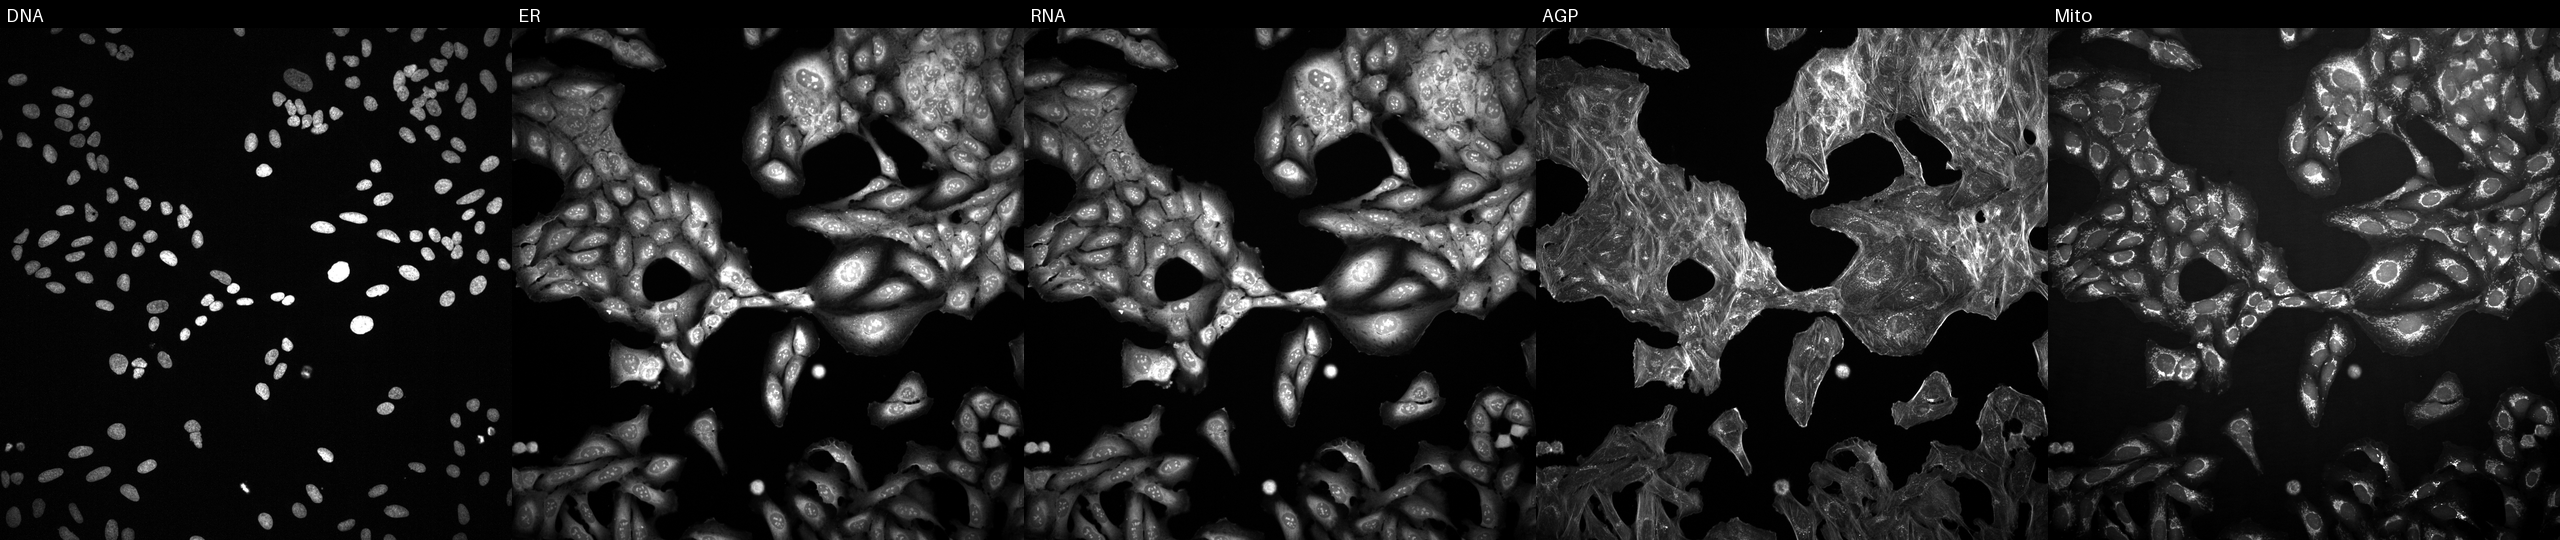
U2OS cells, Cell Painting assay, perturbed with a small-molecule compound (InChIKey JFUIMTGOQCQTPF-UHFFFAOYSA-N) [SMILES: O=C(NCCS(=O)(=O)c1ccc(C(F)(F)F)cn1)c1ccc(Cl)cc1]. From left to right: Hoechst 33342, concanavalin A, SYTO 14, phalloidin and WGA, MitoTracker. Each panel is percentile-stretched 16-bit fluorescence. Source 2, plate 1053597936, well C20.